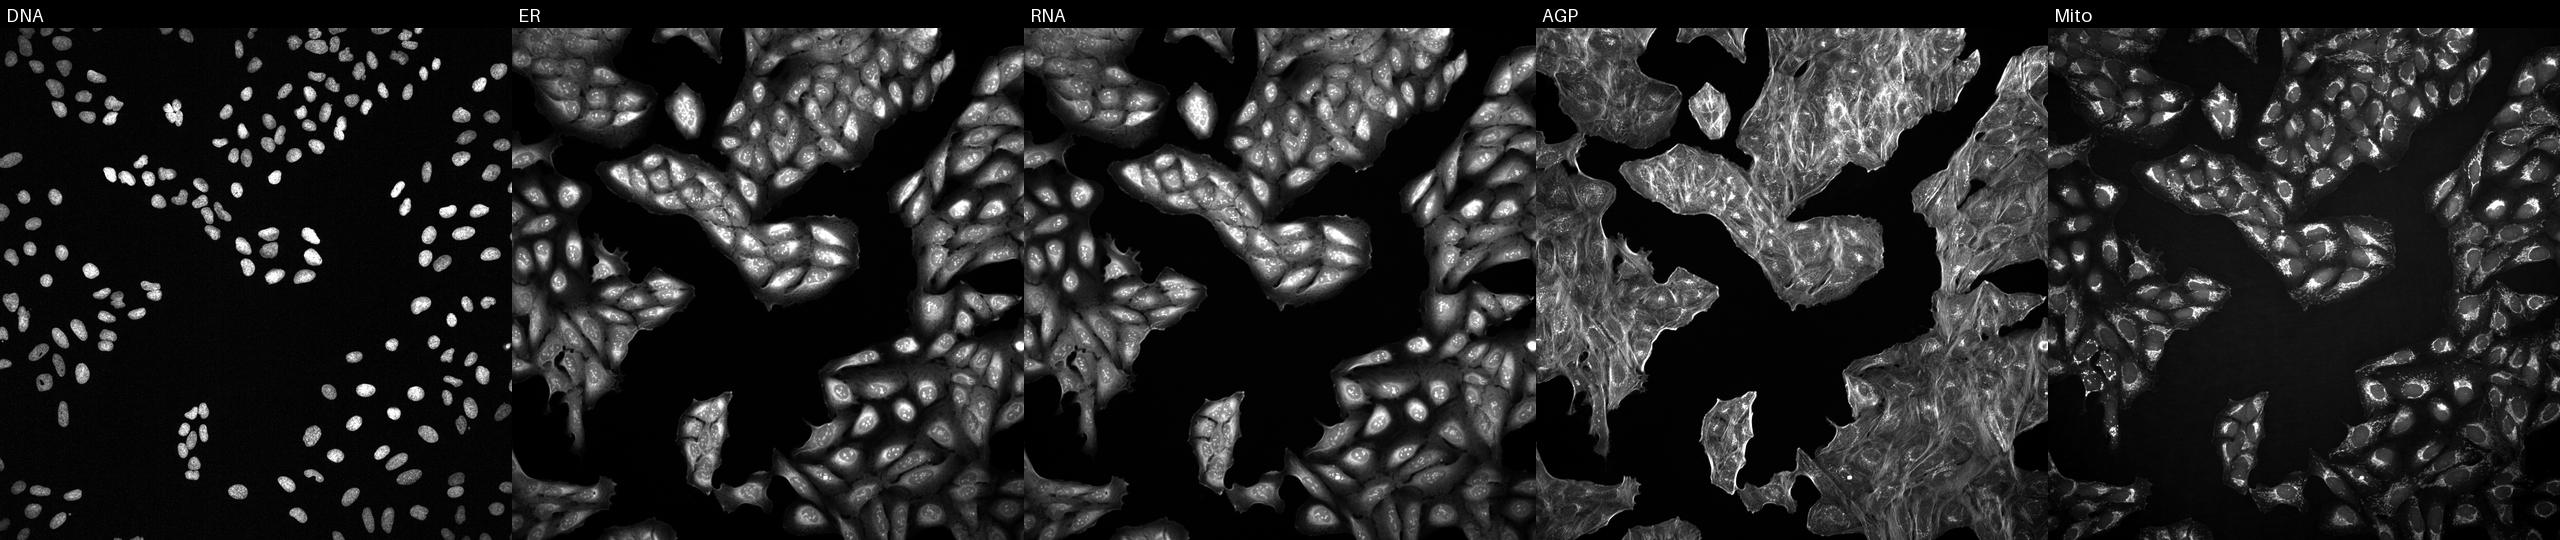
Five-channel Cell Painting image of U2OS cells with an unidentified perturbation (not annotated in JUMP metadata). From left to right: Hoechst 33342, concanavalin A, SYTO 14, phalloidin and WGA, MitoTracker. Source 2, plate 1053601756, well J11.